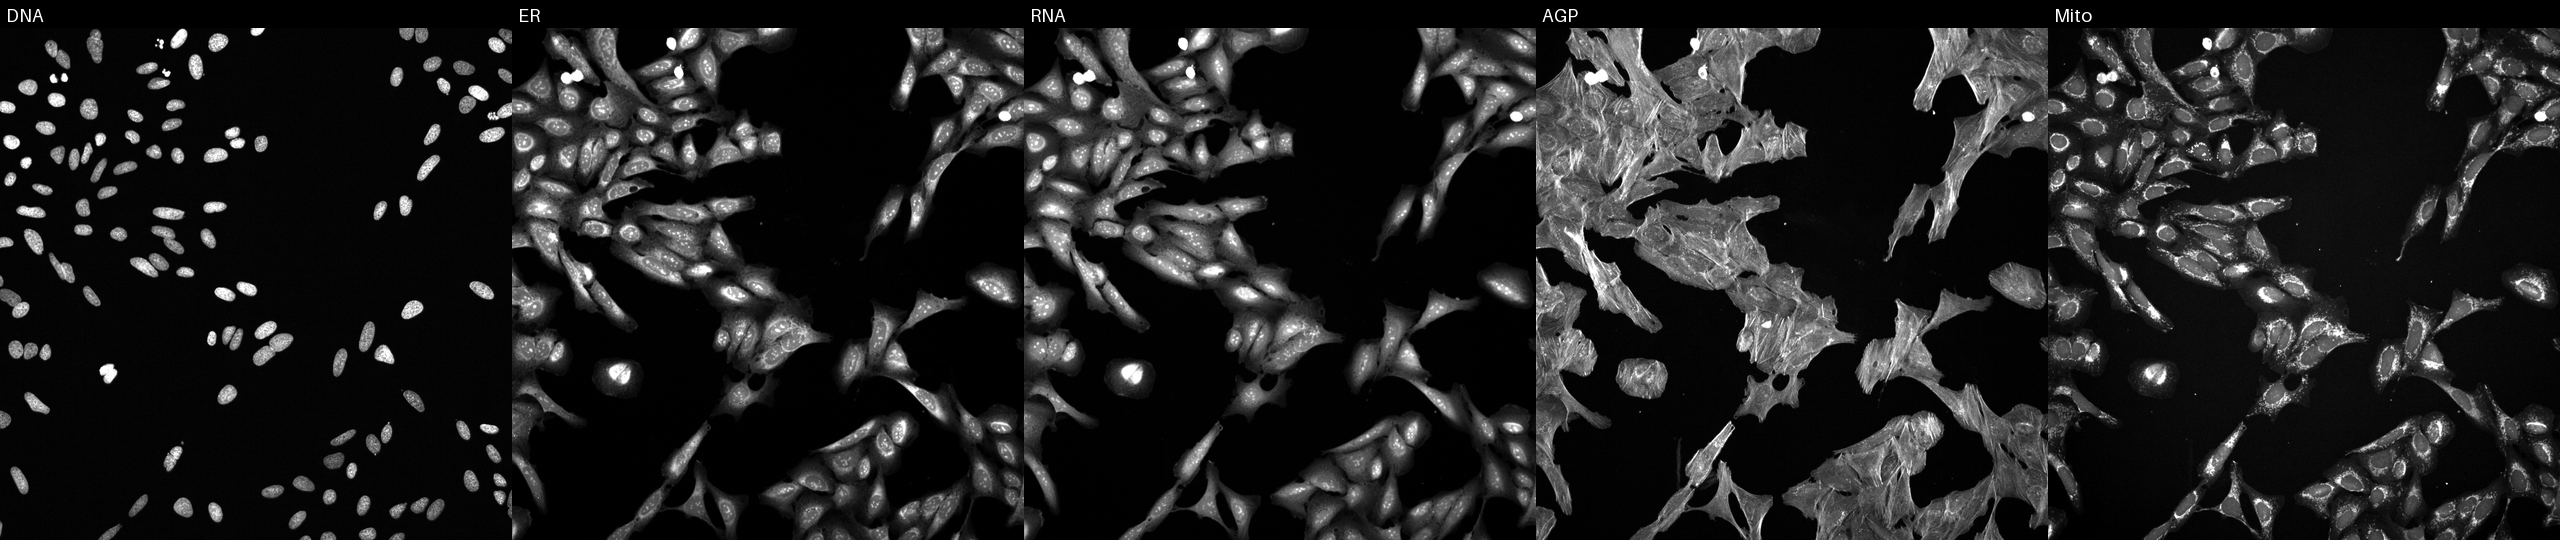
This image strip shows the five Cell Painting channels for a single field of U2OS cells treated with a small-molecule compound (InChIKey WYWHKKSPHMUBEB-UHFFFAOYSA-N) [SMILES: N=c1[nH]c(=S)c2[nH]cnc2[nH]1] (JUMP id JCP2022_102083). Channels (left→right): DNA, ER, RNA, AGP, and Mito.